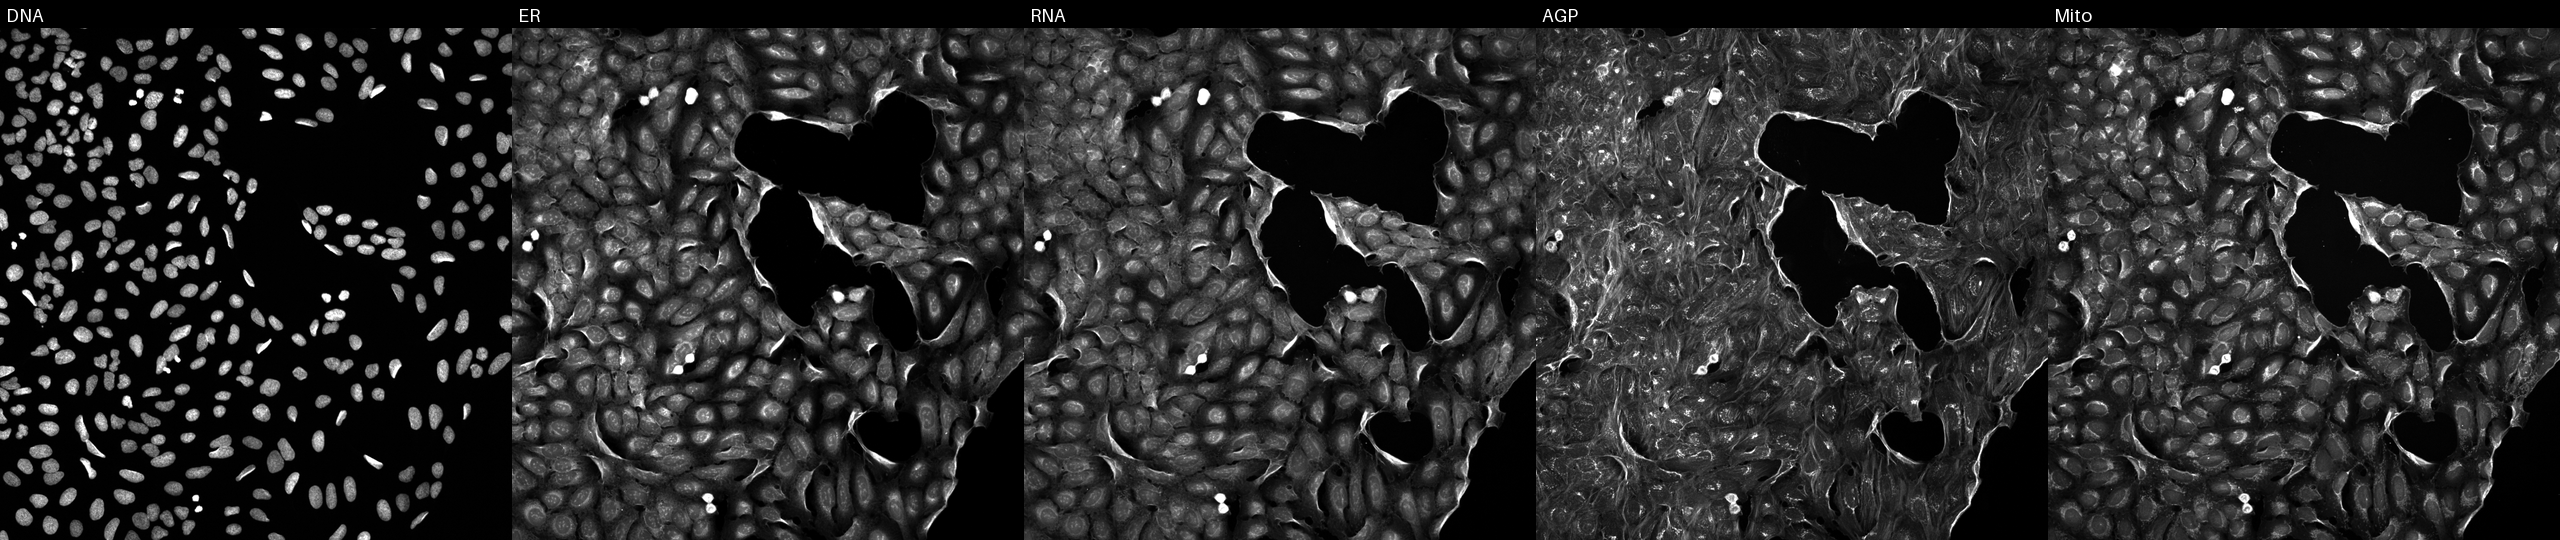
JUMP Cell Painting — COMPOUND plate. U2OS cells perturbed with a small-molecule compound (JUMP id JCP2022_046741). The five panels, left to right, show DNA, ER, RNA, AGP, and Mito. Source 5, plate APTJUM105, well L06.